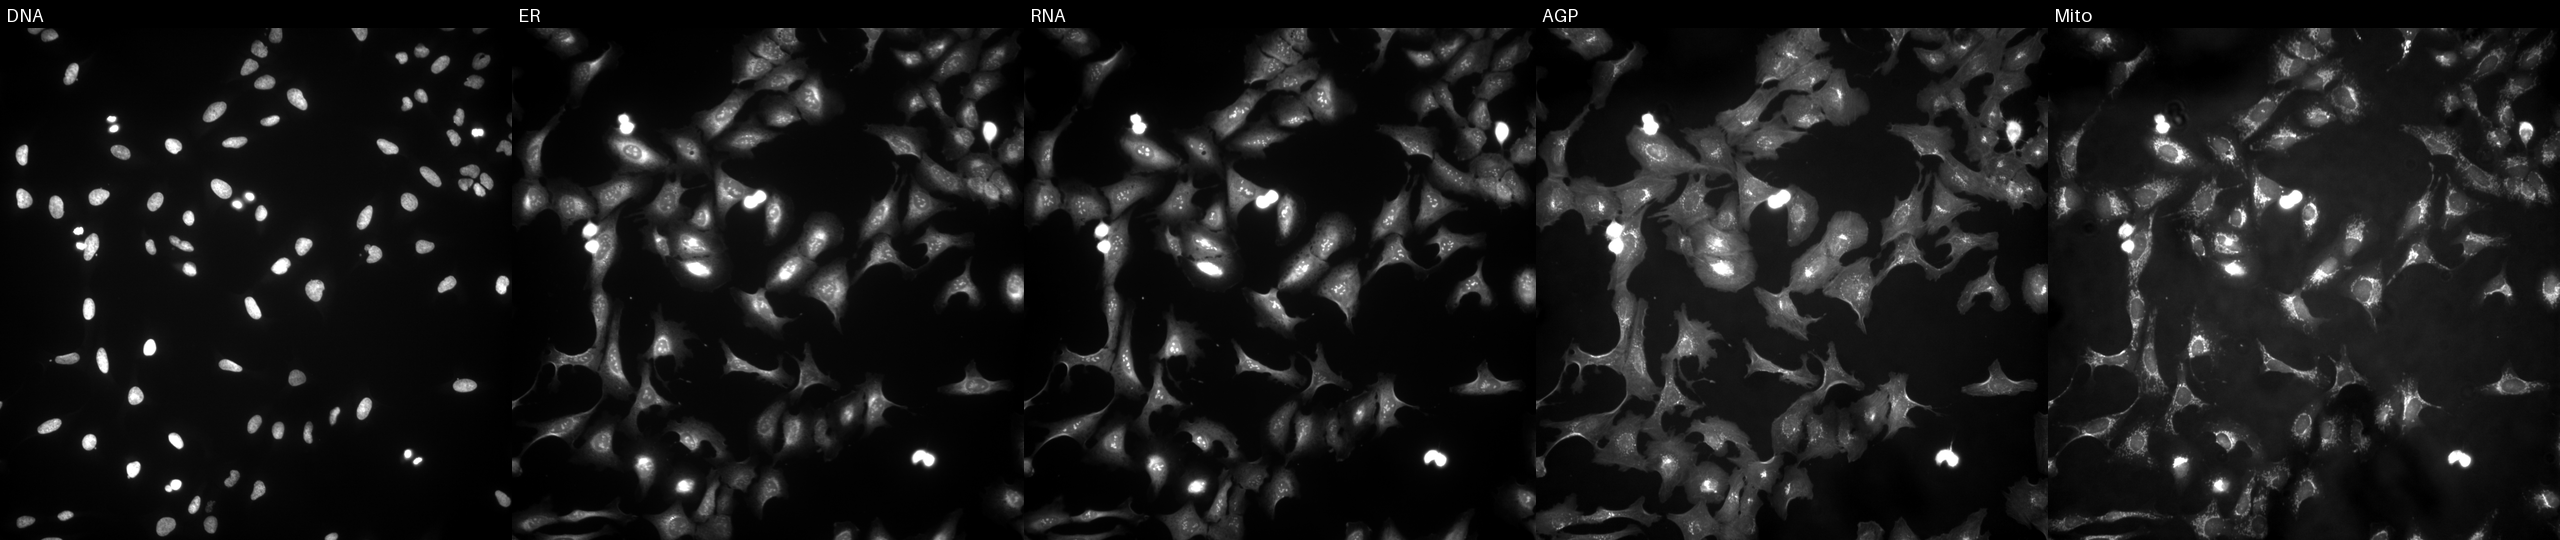
High-content fluorescence microscopy (Cell Painting). Cell line: U2OS. Perturbation: with ARHGEF16 overexpressed (ORF). Panels show, left to right, DNA, ER, RNA, AGP, and Mito.